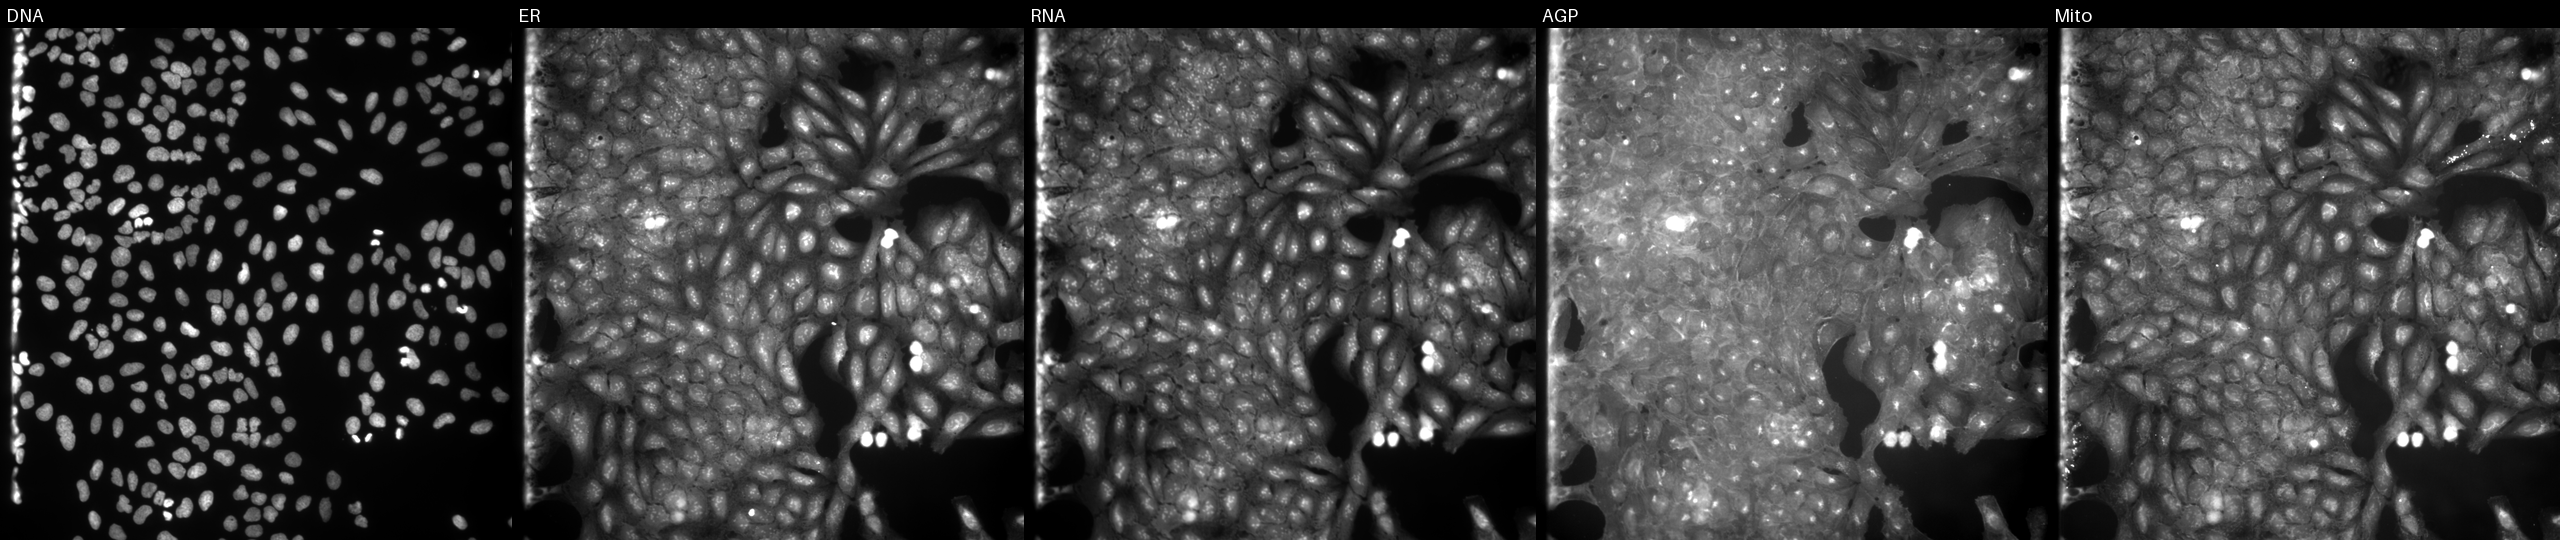
JUMP Cell Painting — COMPOUND plate. U2OS cells exposed to a small-molecule compound (InChIKey FODPRRDWCIFGRK-UHFFFAOYSA-N). From left to right: DNA, ER, RNA, AGP, and Mito.